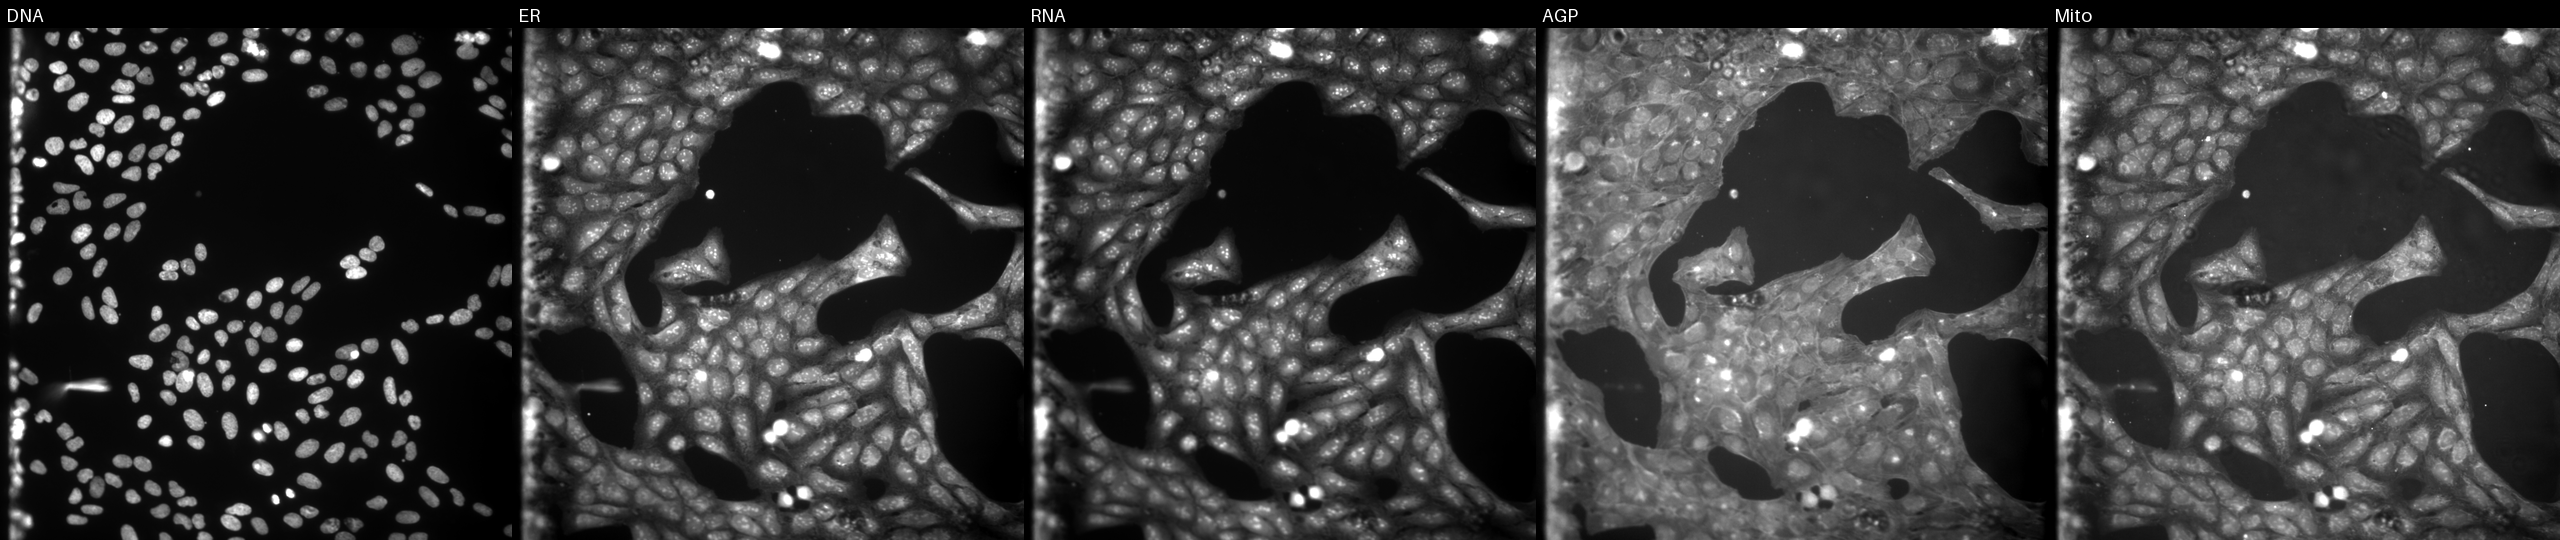
High-content fluorescence microscopy (Cell Painting). Cell line: U2OS. Perturbation: perturbed with a small-molecule compound (InChIKey OHKSTJUHZYJQQT-UHFFFAOYSA-N). Panels show, left to right, DNA, ER, RNA, AGP, and Mito. Source 9, plate GR00003382, well A19.